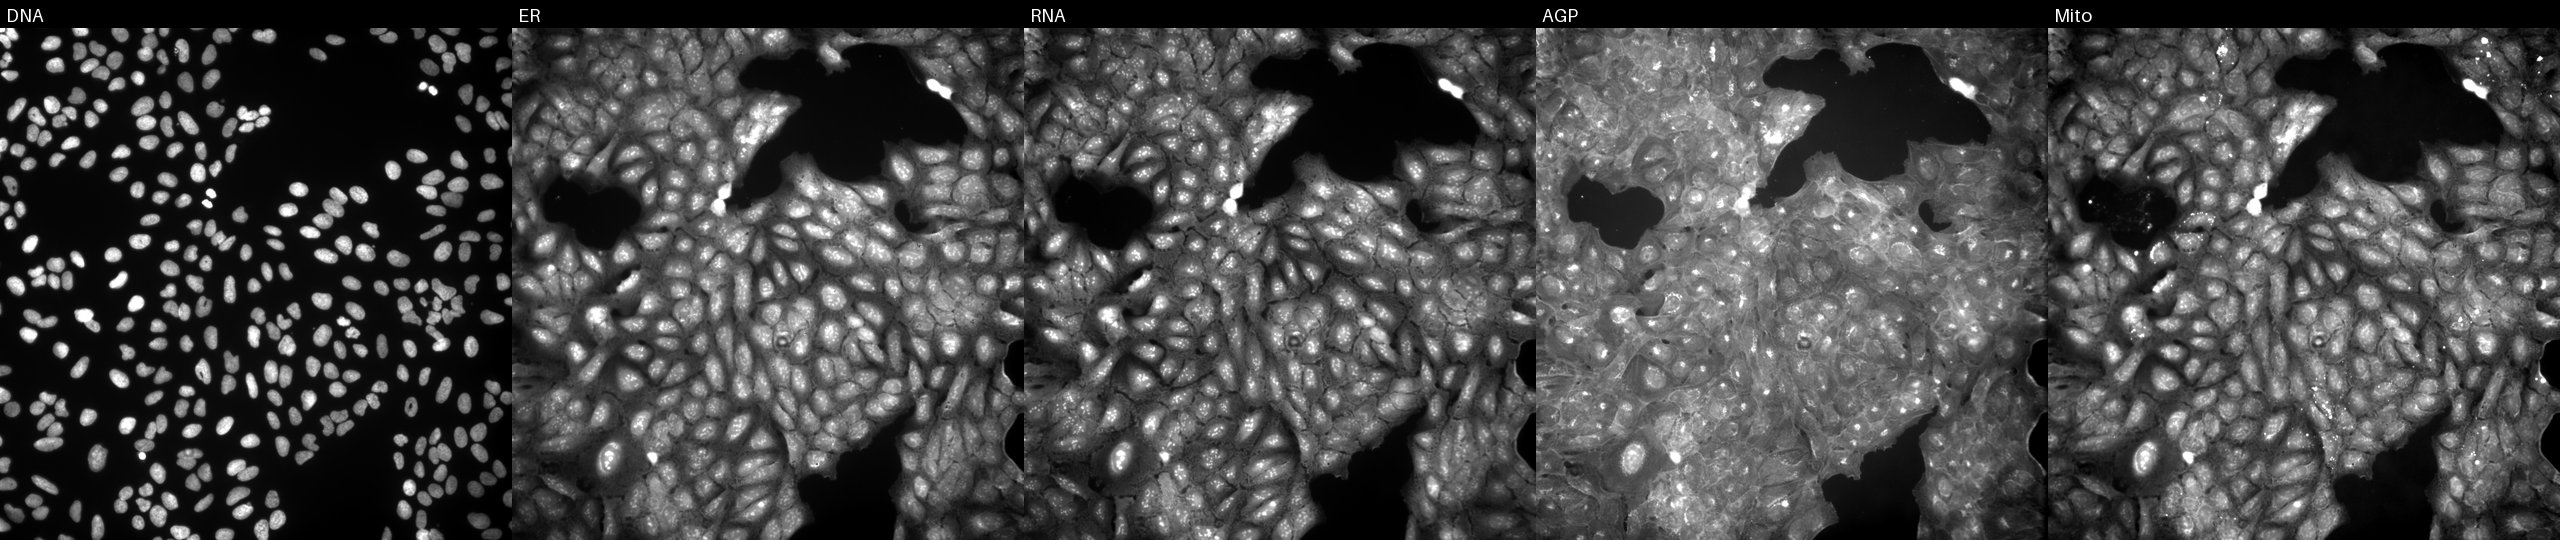
The five panels, left to right, show DNA, ER, RNA, AGP, and Mito. U2OS osteosarcoma cells perturbed with a small-molecule compound (JUMP id JCP2022_106239). Cell Painting assay, JUMP-CP dataset.